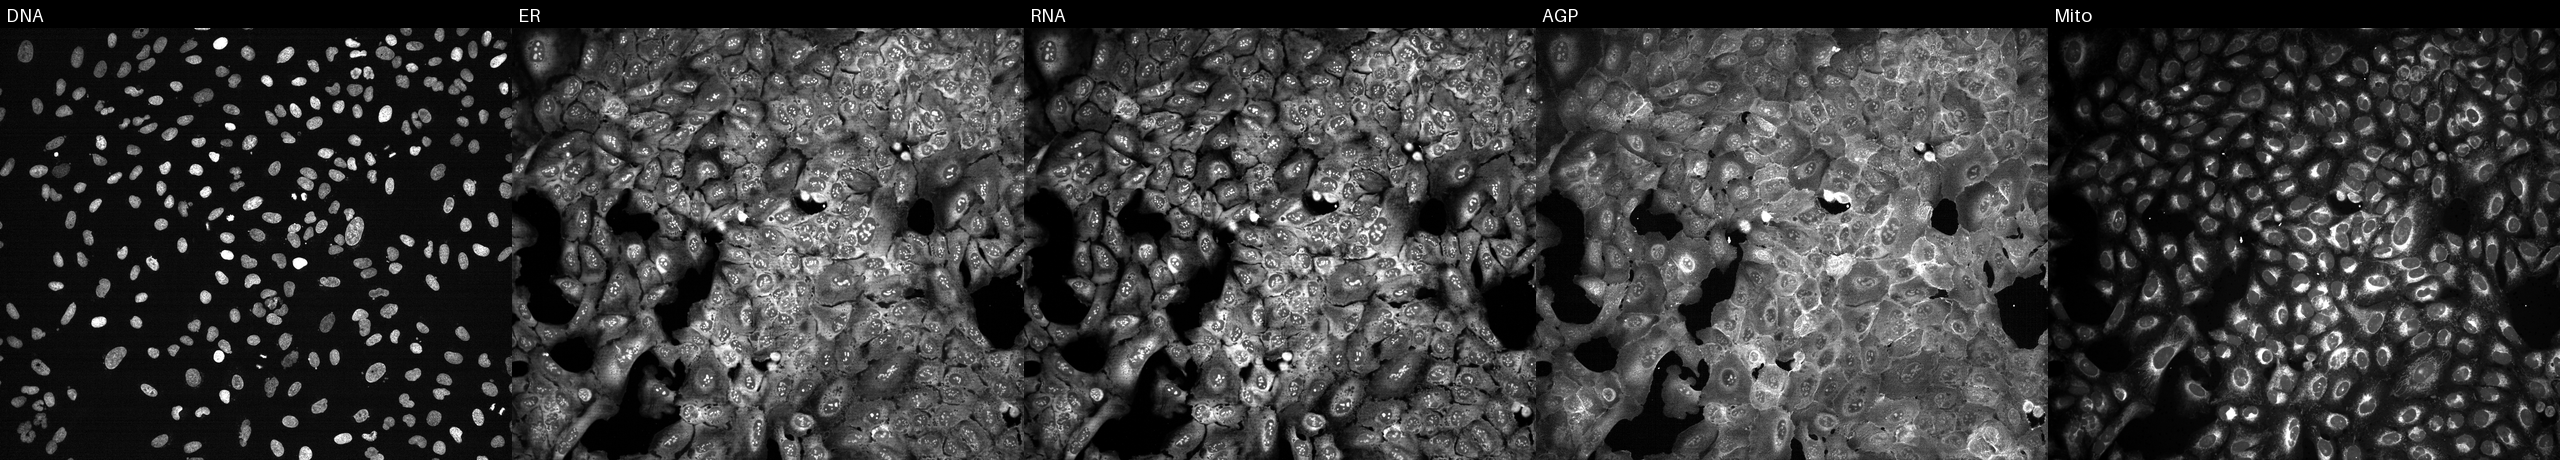
Channels (left→right): DNA, ER, RNA, AGP, and Mito. U2OS osteosarcoma cells following CRISPR knockout of TCN2. Cell Painting assay, JUMP-CP dataset.